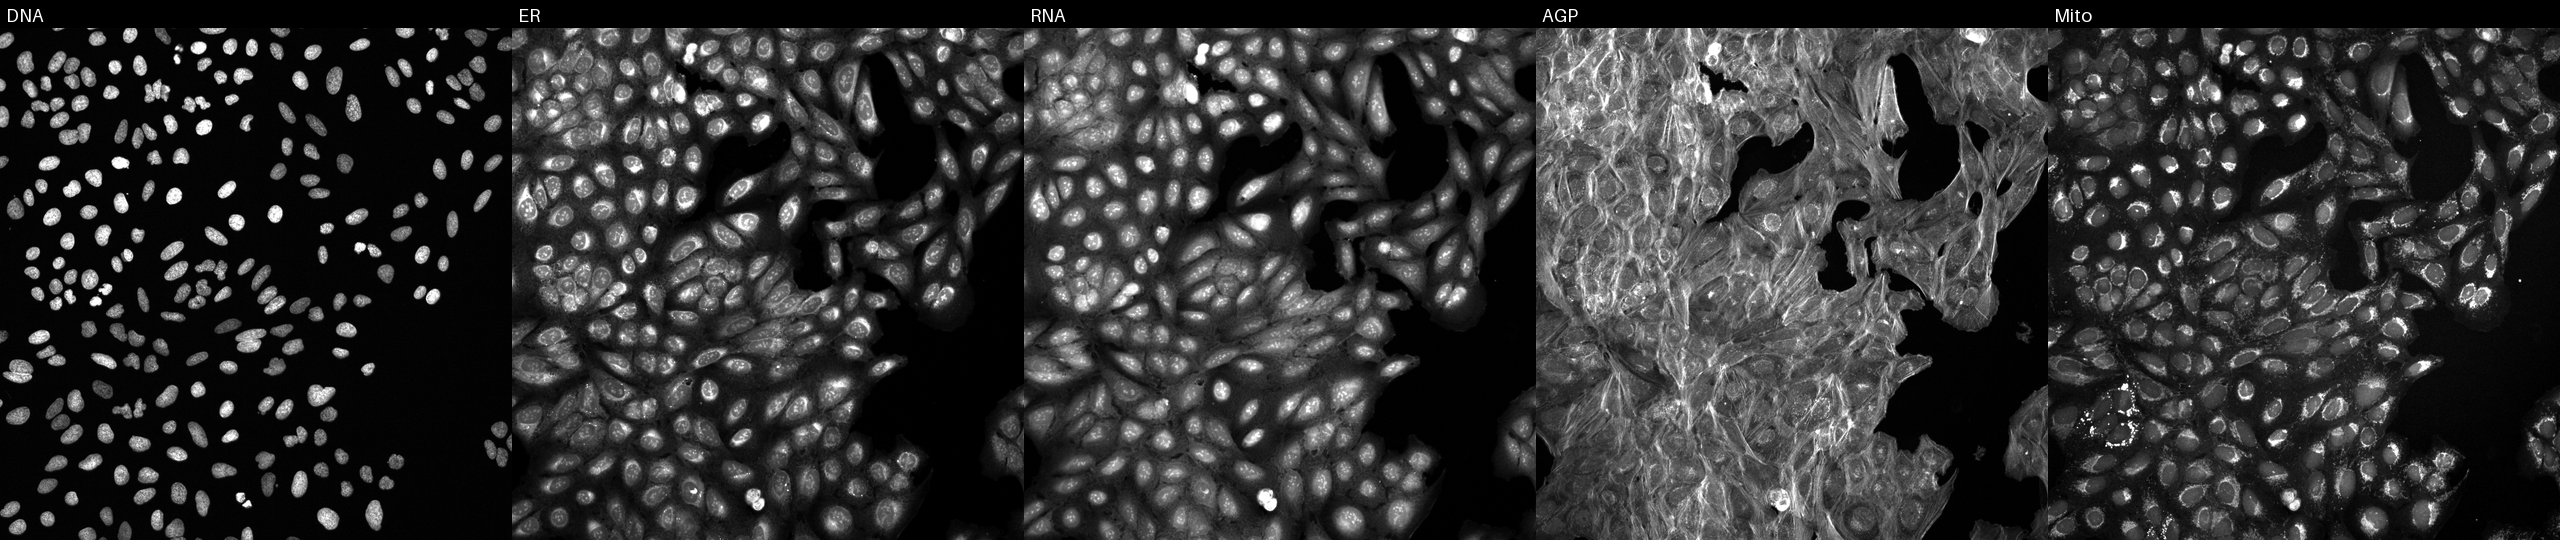
This image strip shows the five Cell Painting channels for a single field of U2OS cells perturbed with a small-molecule compound (JUMP id JCP2022_029951). Channels (left→right): DNA, ER, RNA, AGP, and Mito.